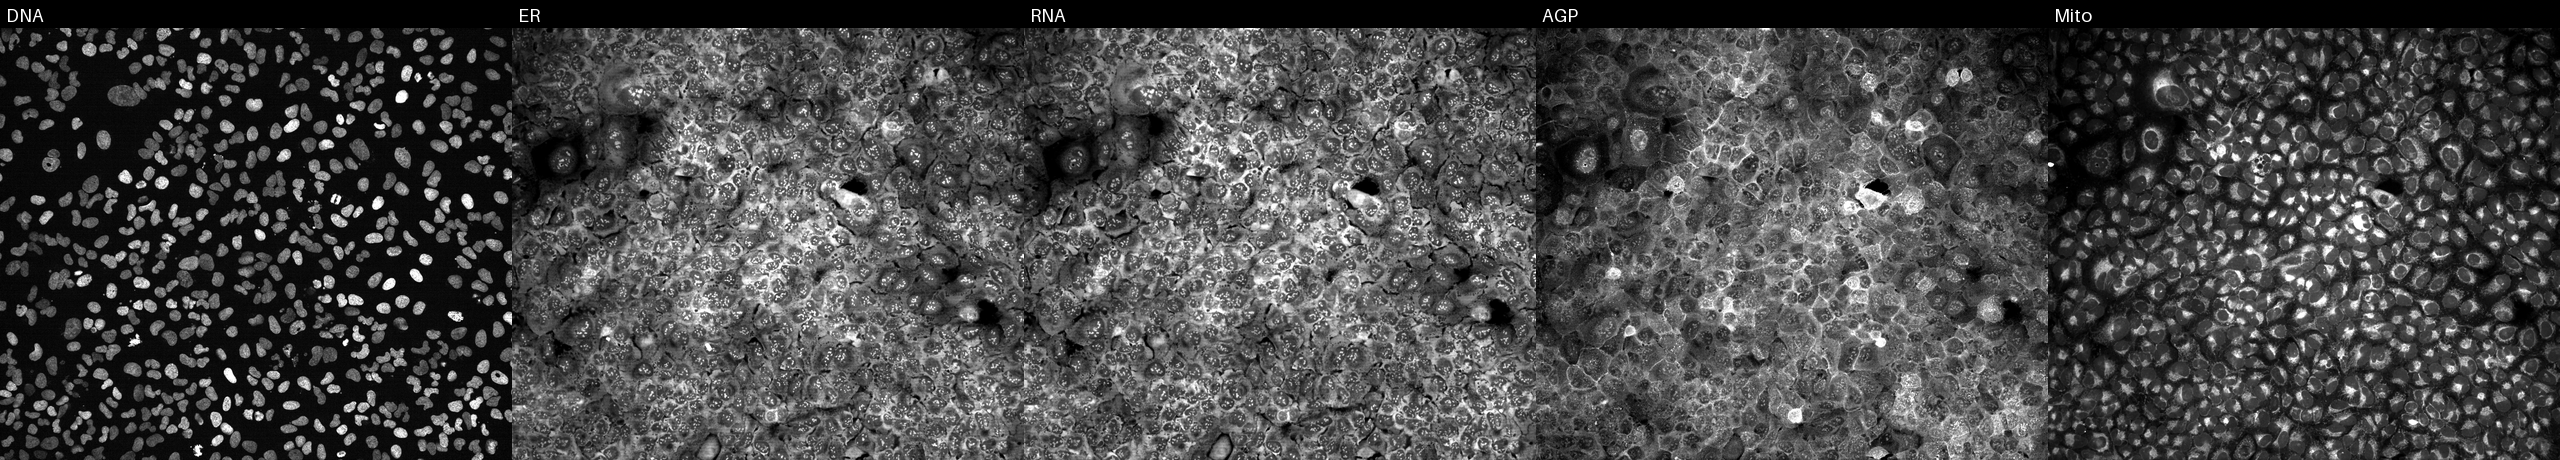
U2OS cells, Cell Painting assay, CRISPR-edited to disrupt PLCB2 (JUMP id JCP2022_805243). From left to right: Hoechst 33342, concanavalin A, SYTO 14, phalloidin and WGA, MitoTracker. Each panel is percentile-stretched 16-bit fluorescence. Source 13, plate CP-CC9-R4-04, well J11.